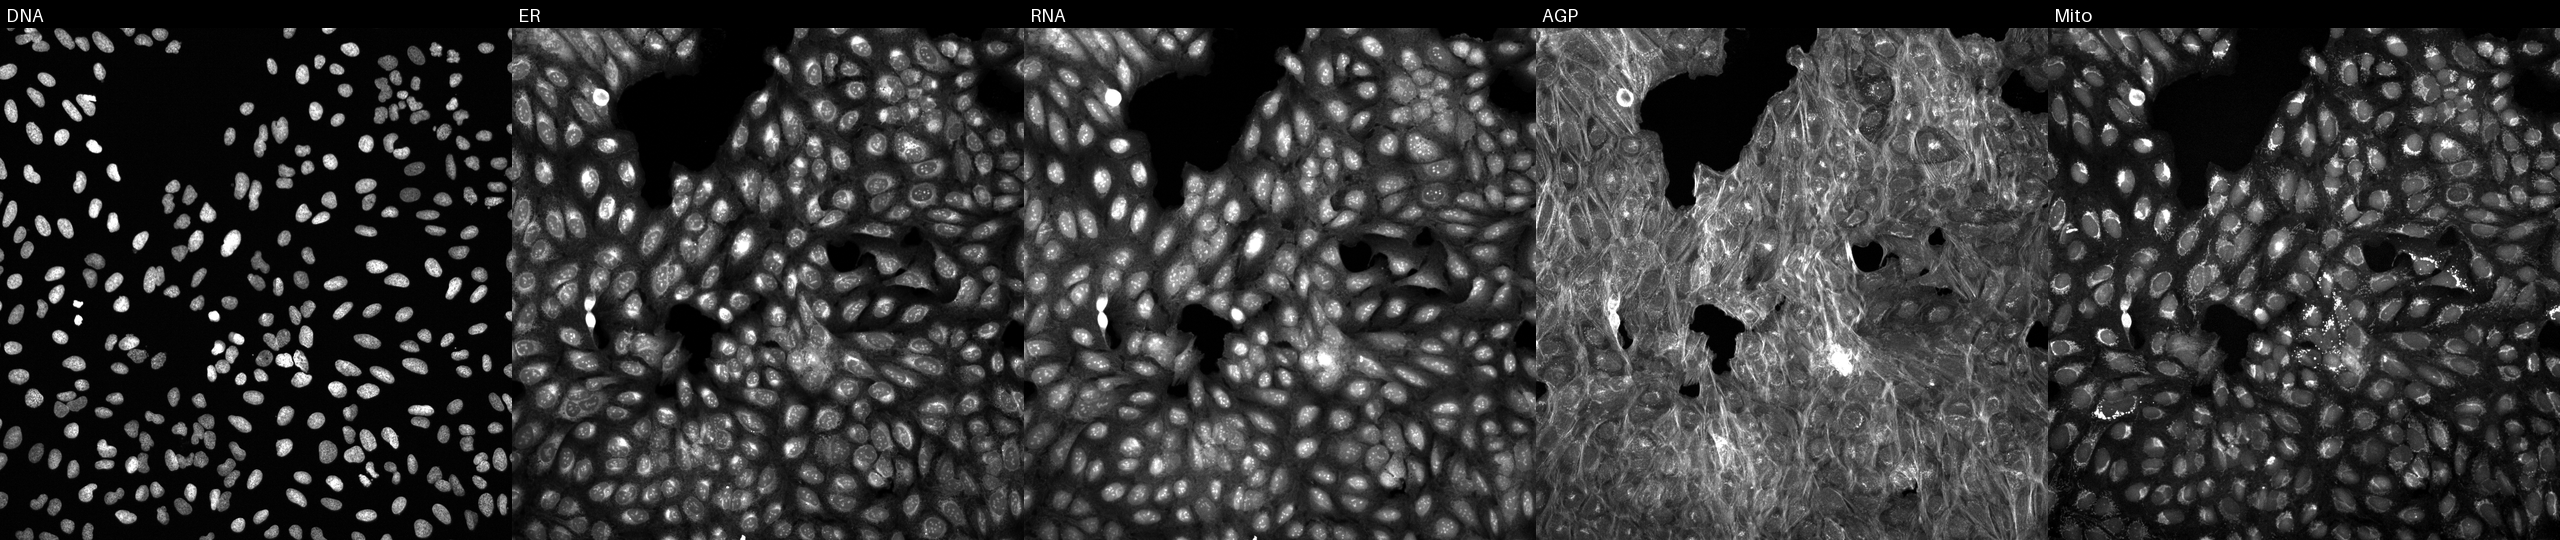
U2OS cells, Cell Painting assay, perturbed with a small-molecule compound [SMILES: COC(=O)C1=C(C#N)N=C(C)C(C(=O)OC(C)C)C1c1cccc([N+](=O)[O-])c1]. From left to right: DNA (nuclei); ER (endoplasmic reticulum); RNA (nucleoli and cytoplasmic RNA); AGP (actin cytoskeleton, Golgi, and plasma membrane); Mito (mitochondria). Each panel is percentile-stretched 16-bit fluorescence. Source 6, plate 110000294901, well O14.